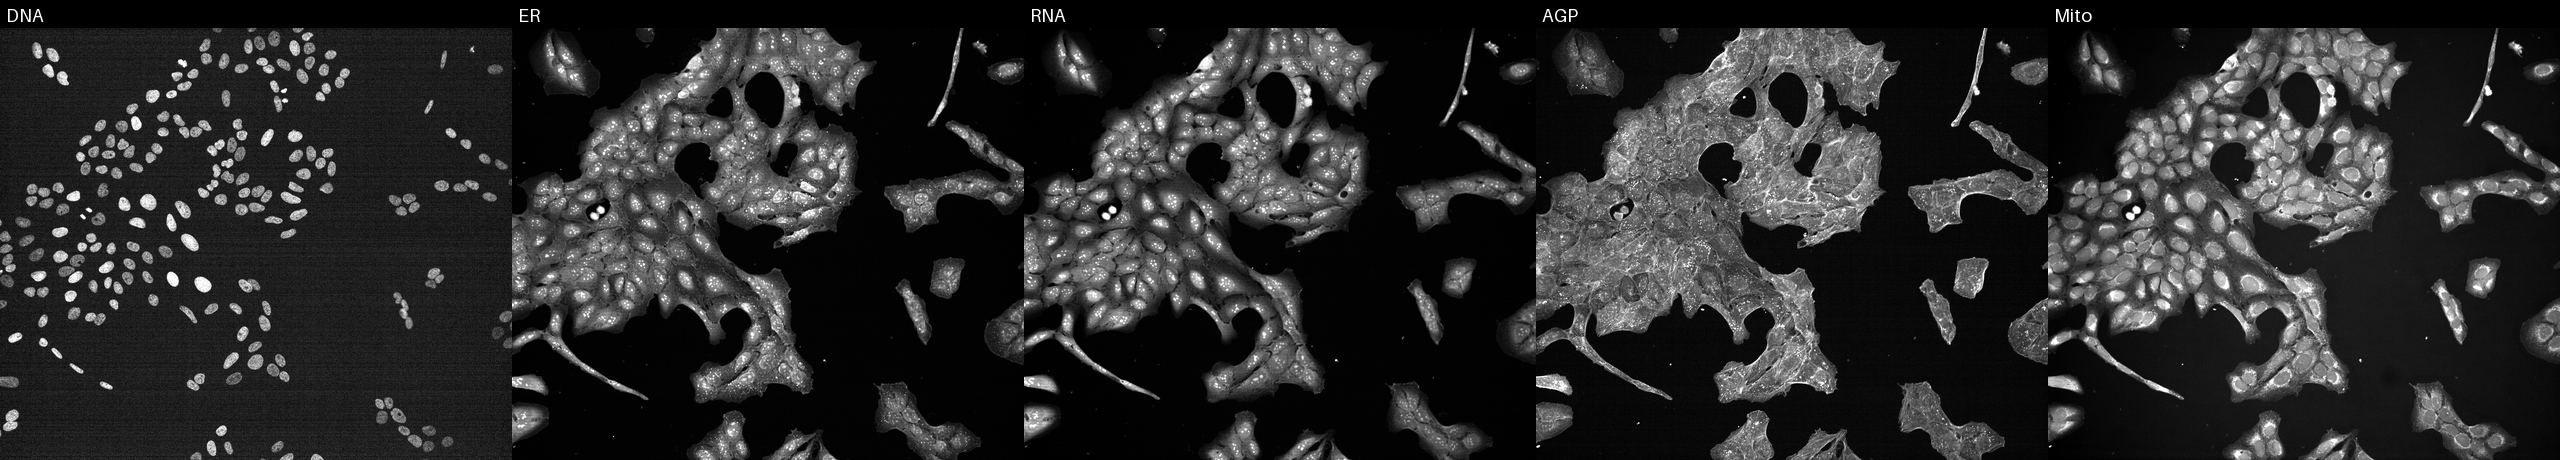
U2OS cells, Cell Painting assay, perturbed with a small-molecule compound (InChIKey PHOGQKDIVUJGMJ-UHFFFAOYSA-N) [SMILES: COC(=O)C1=C(C)N=C(C)C(C(=O)OC(C)(C)CN(C)CCC(c2ccccc2)c2ccccc2)C1c1cccc([N+](=O)[O-])c1]. The five panels, left to right, show DNA, ER, RNA, AGP, and Mito. Each panel is percentile-stretched 16-bit fluorescence. Source 7, plate CP1-SC1-25, well P18.